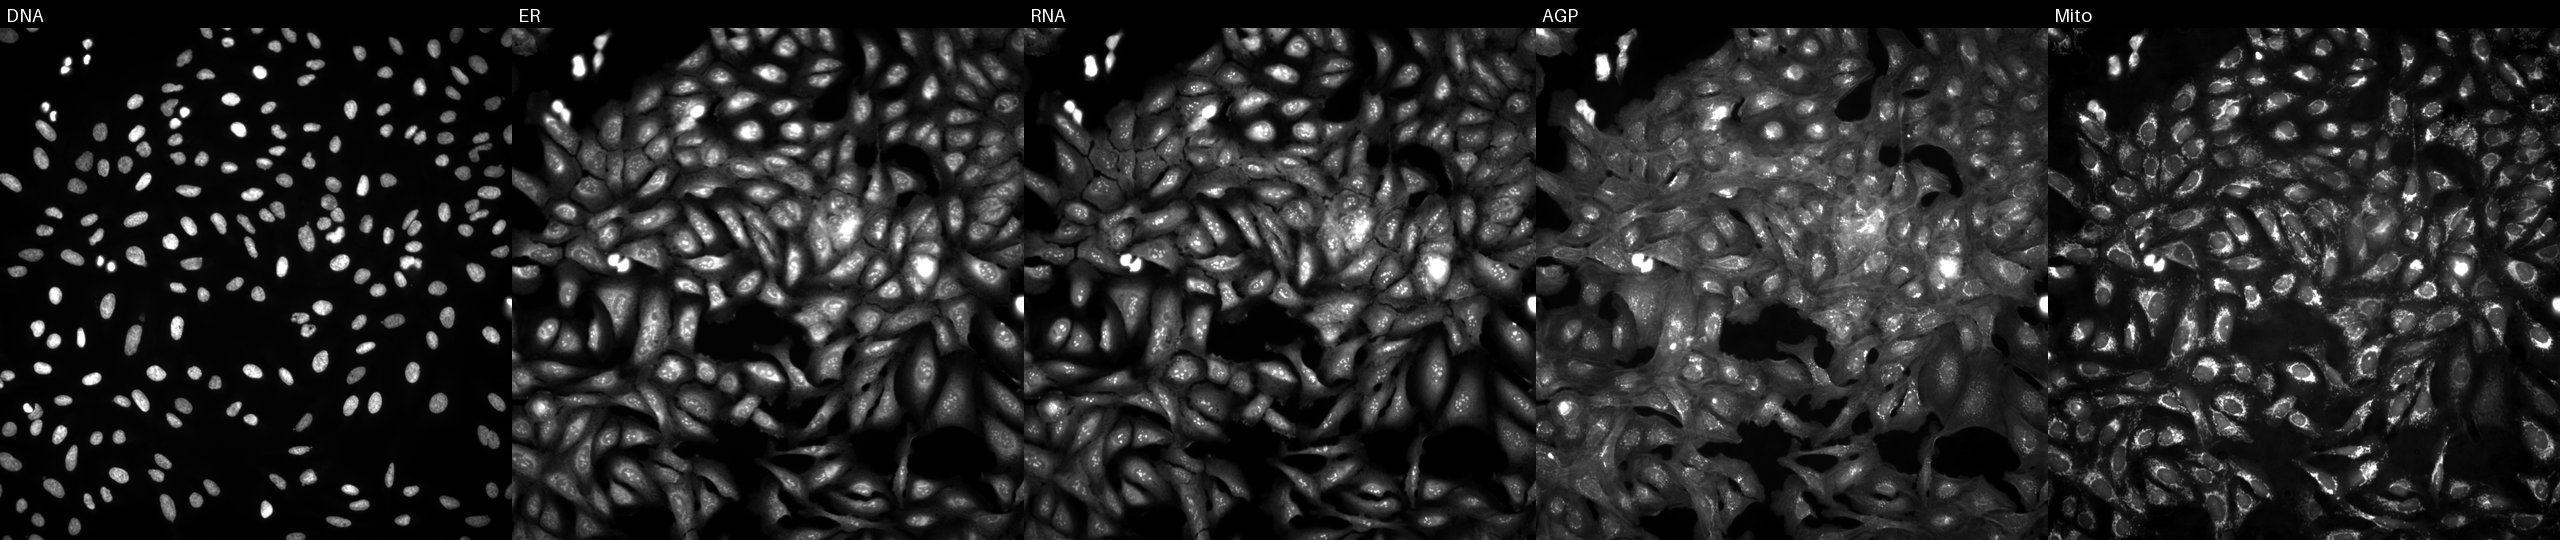
This image strip shows the five Cell Painting channels for a single field of U2OS cells untreated (empty-well control). Panels show, left to right, DNA (nuclei); ER (endoplasmic reticulum); RNA (nucleoli and cytoplasmic RNA); AGP (actin cytoskeleton, Golgi, and plasma membrane); Mito (mitochondria). Source 4, plate BR00124793, well J09.